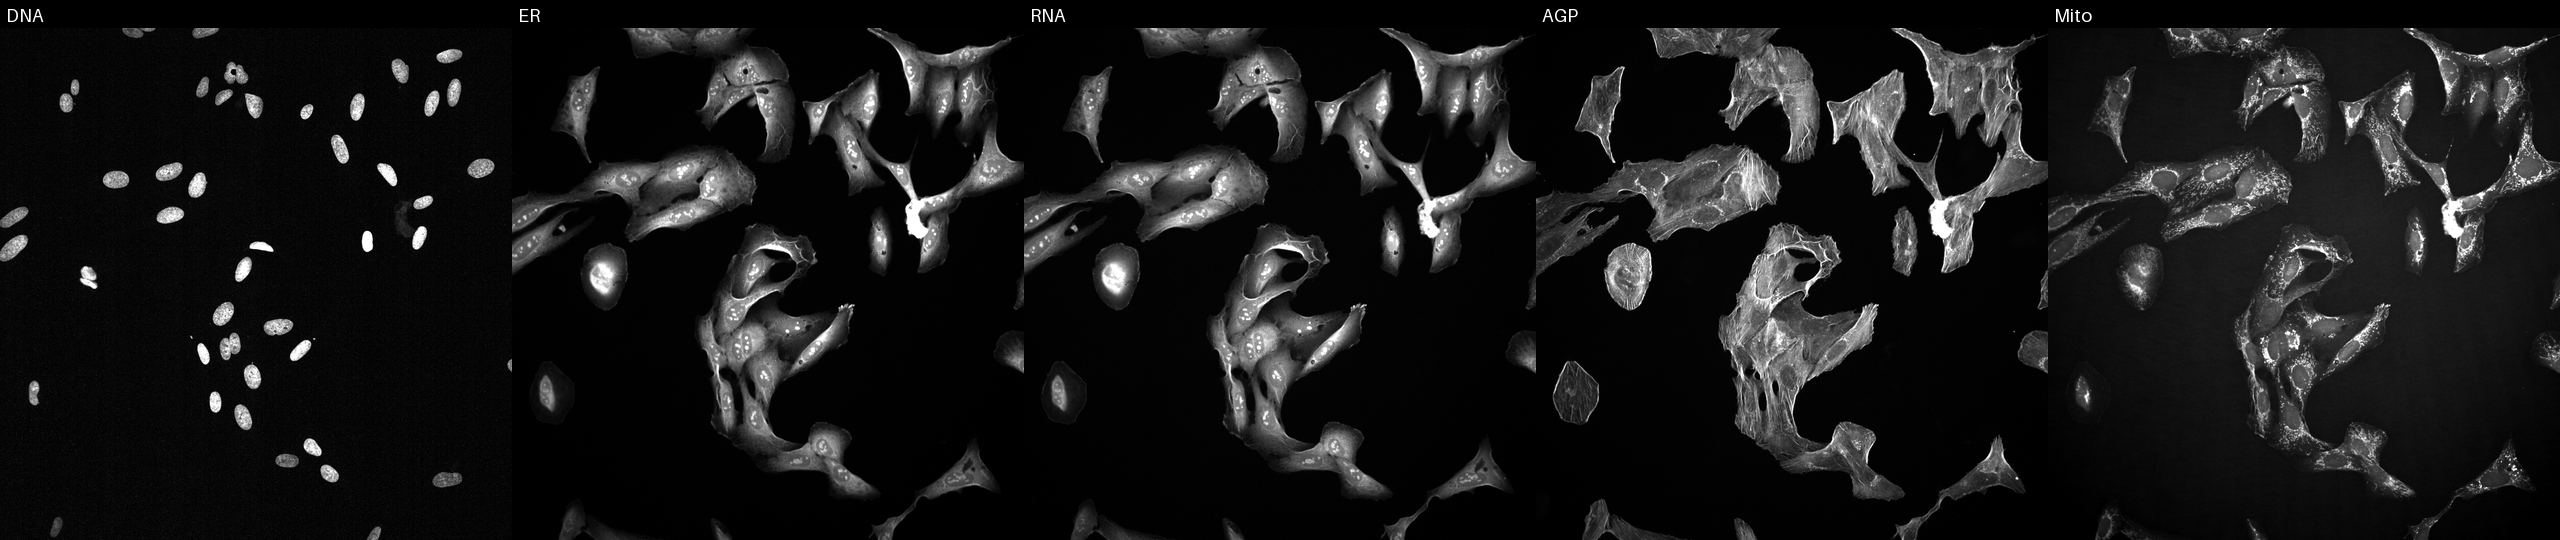
Channels (left→right): Hoechst 33342, concanavalin A, SYTO 14, phalloidin and WGA, MitoTracker. U2OS osteosarcoma cells treated with a small-molecule compound (InChIKey AORKUYHAVBZQFJ-UHFFFAOYSA-N) (JUMP id JCP2022_002785). Cell Painting assay, JUMP-CP dataset.